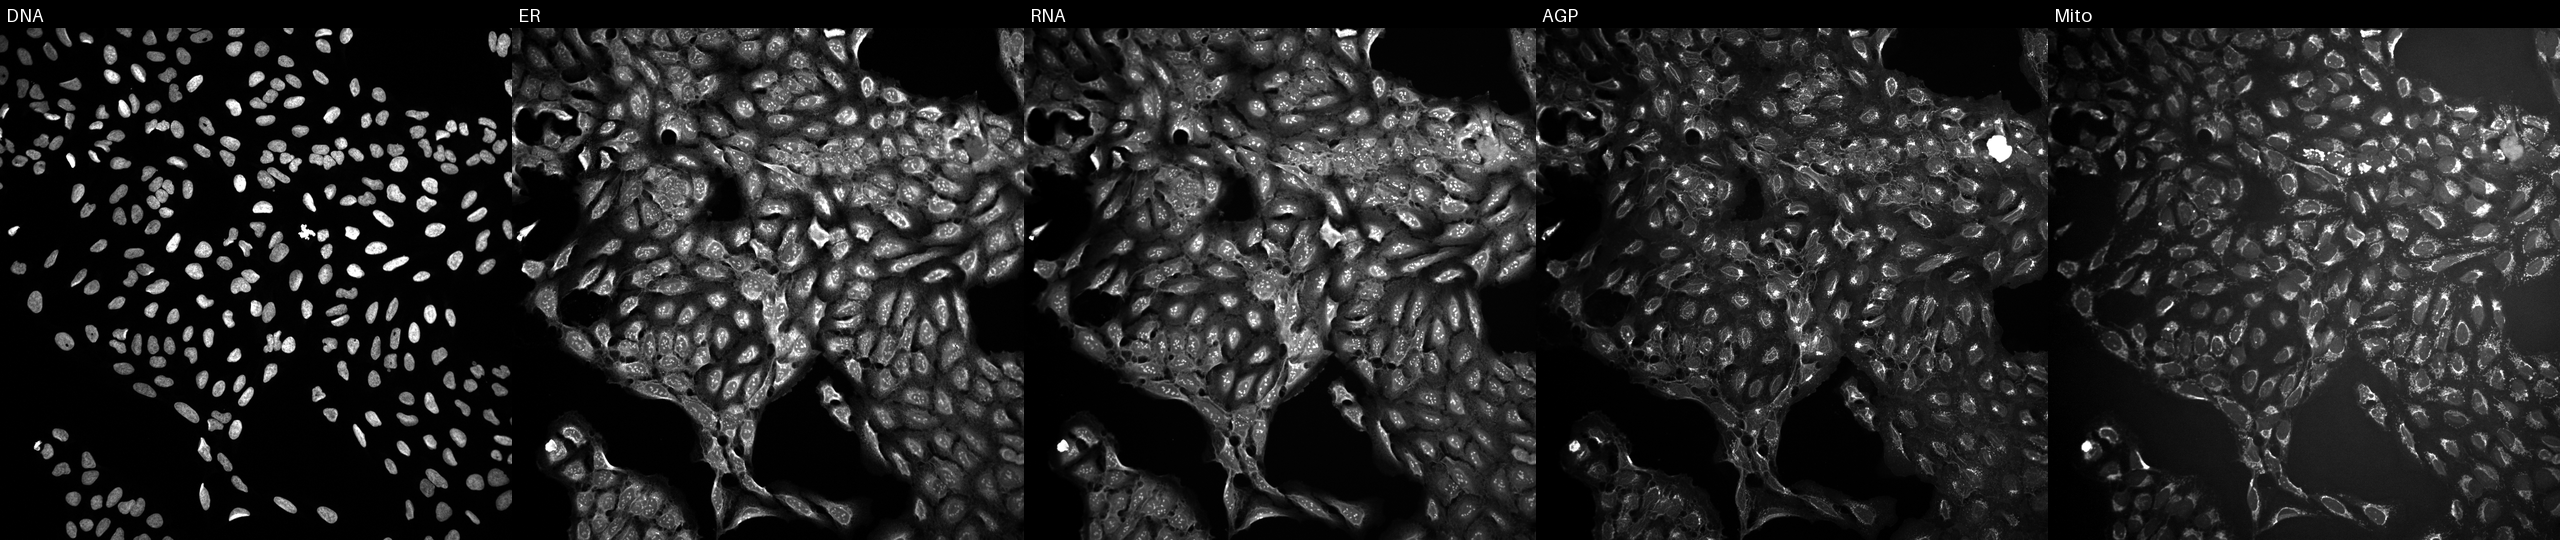
This image strip shows the five Cell Painting channels for a single field of U2OS cells treated with a small-molecule compound (JUMP id JCP2022_052259). The five panels, left to right, show DNA, ER, RNA, AGP, and Mito.